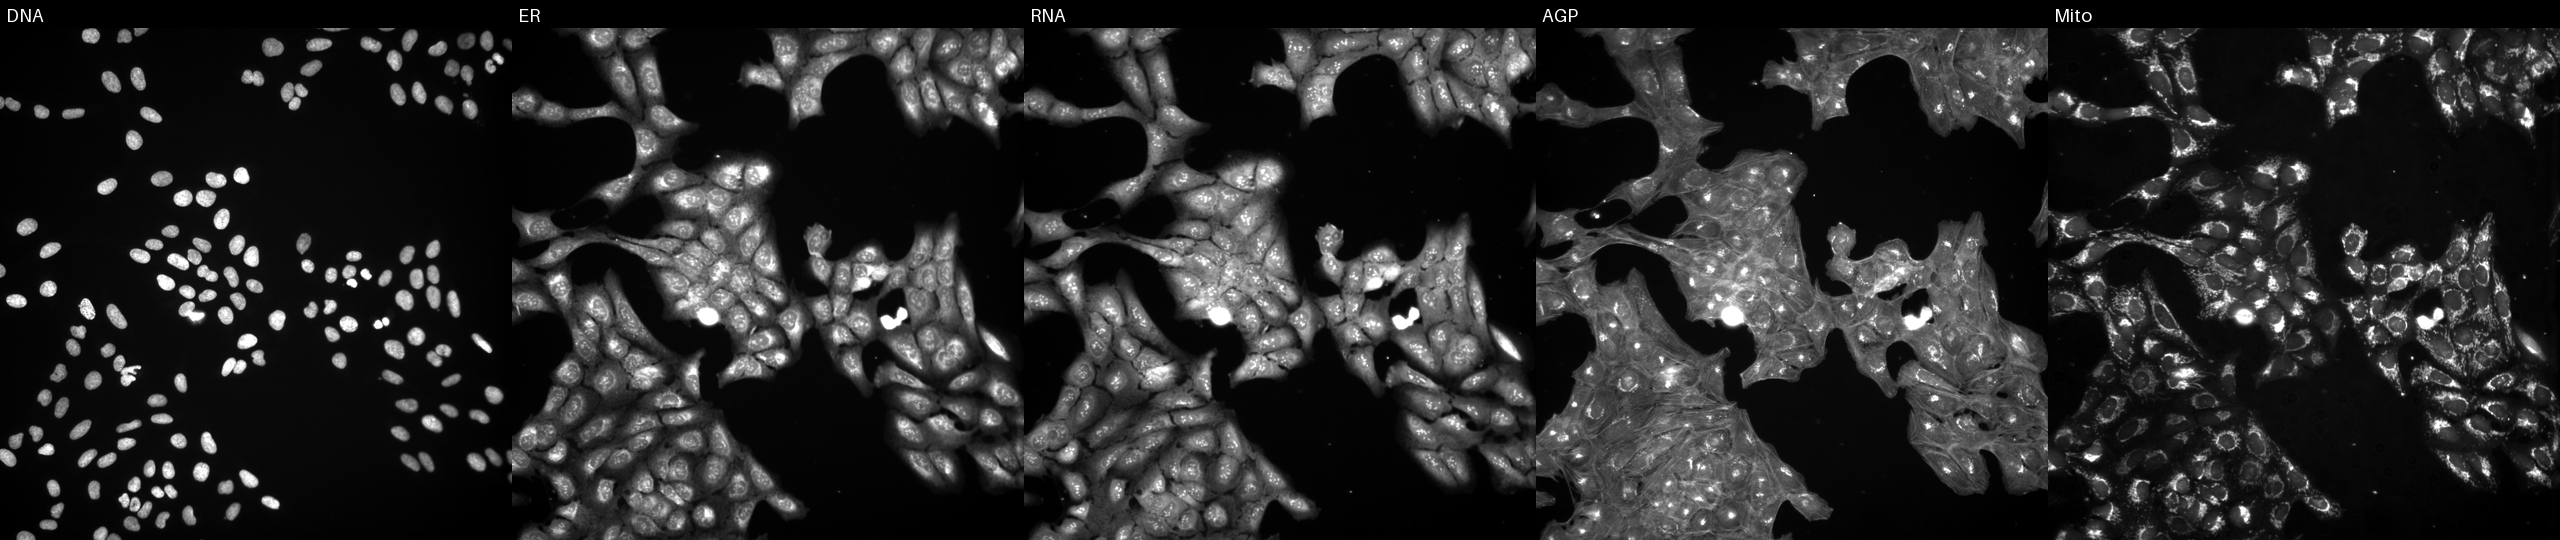
U2OS cells, Cell Painting assay, treated with a small-molecule compound (InChIKey NQUBEAMJNATSIE-UHFFFAOYSA-N) [SMILES: O=C(CCNC(=O)c1ccccc1Cl)Nc1ccc(Cl)c(C(F)(F)F)c1]. The five panels, left to right, show Hoechst 33342, concanavalin A, SYTO 14, phalloidin and WGA, MitoTracker. Each panel is percentile-stretched 16-bit fluorescence.